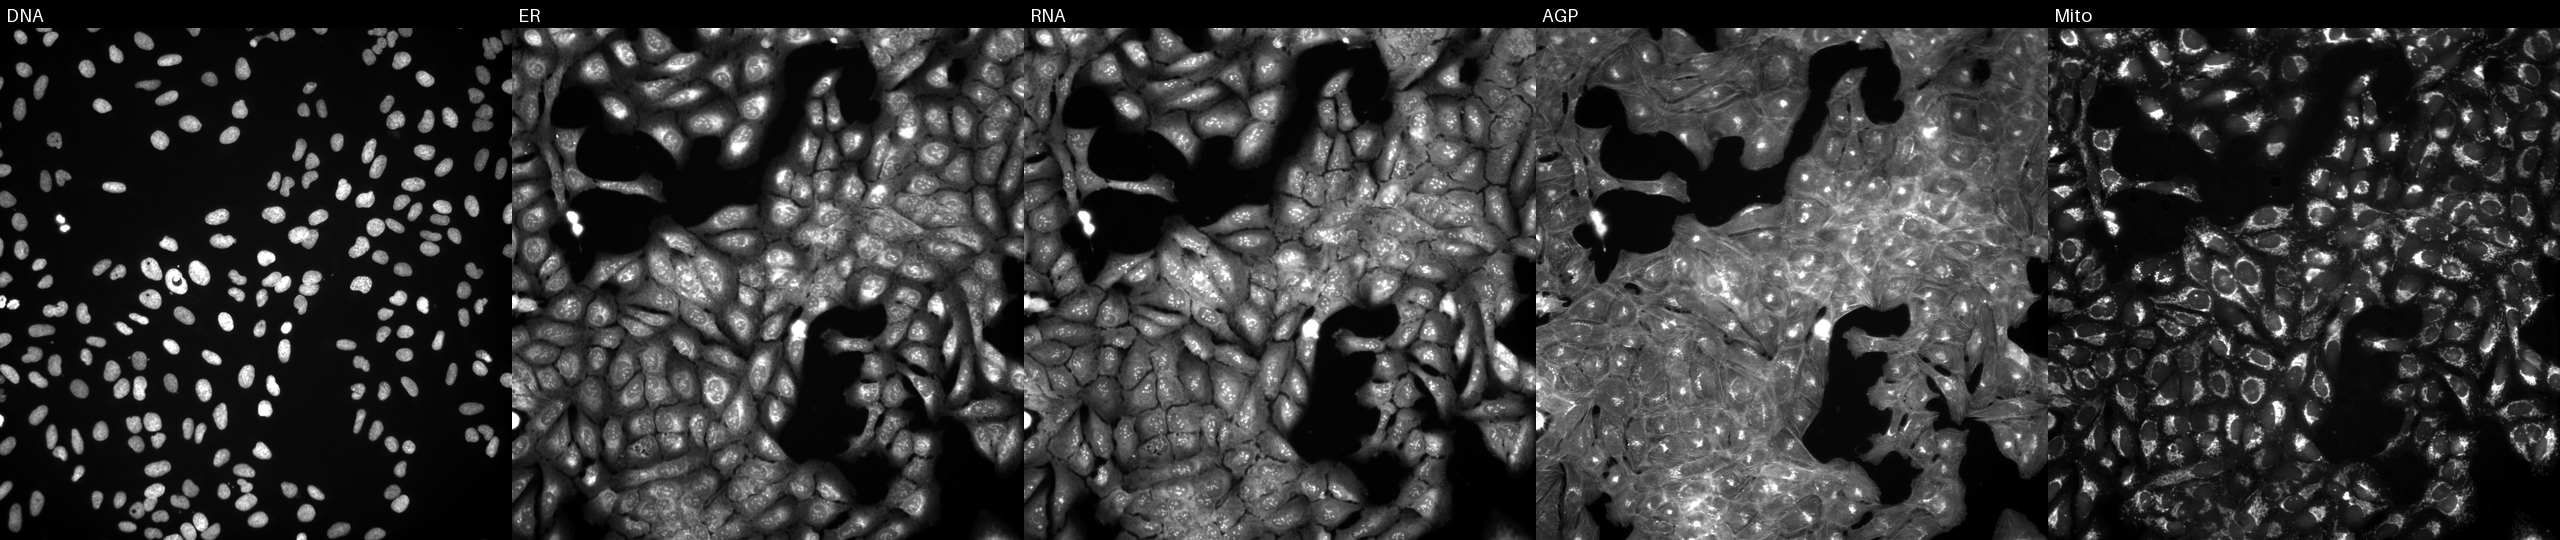
Panels show, left to right, DNA, ER, RNA, AGP, and Mito. U2OS osteosarcoma cells perturbed with a small-molecule compound (InChIKey AEJGGPVPSJIVDZ-UHFFFAOYSA-N) [SMILES: Cc1ccc(C(=O)OCC(=O)NCc2cccs2)cc1]. Cell Painting assay, JUMP-CP dataset. Source 3, plate BR5867b3, well G18.